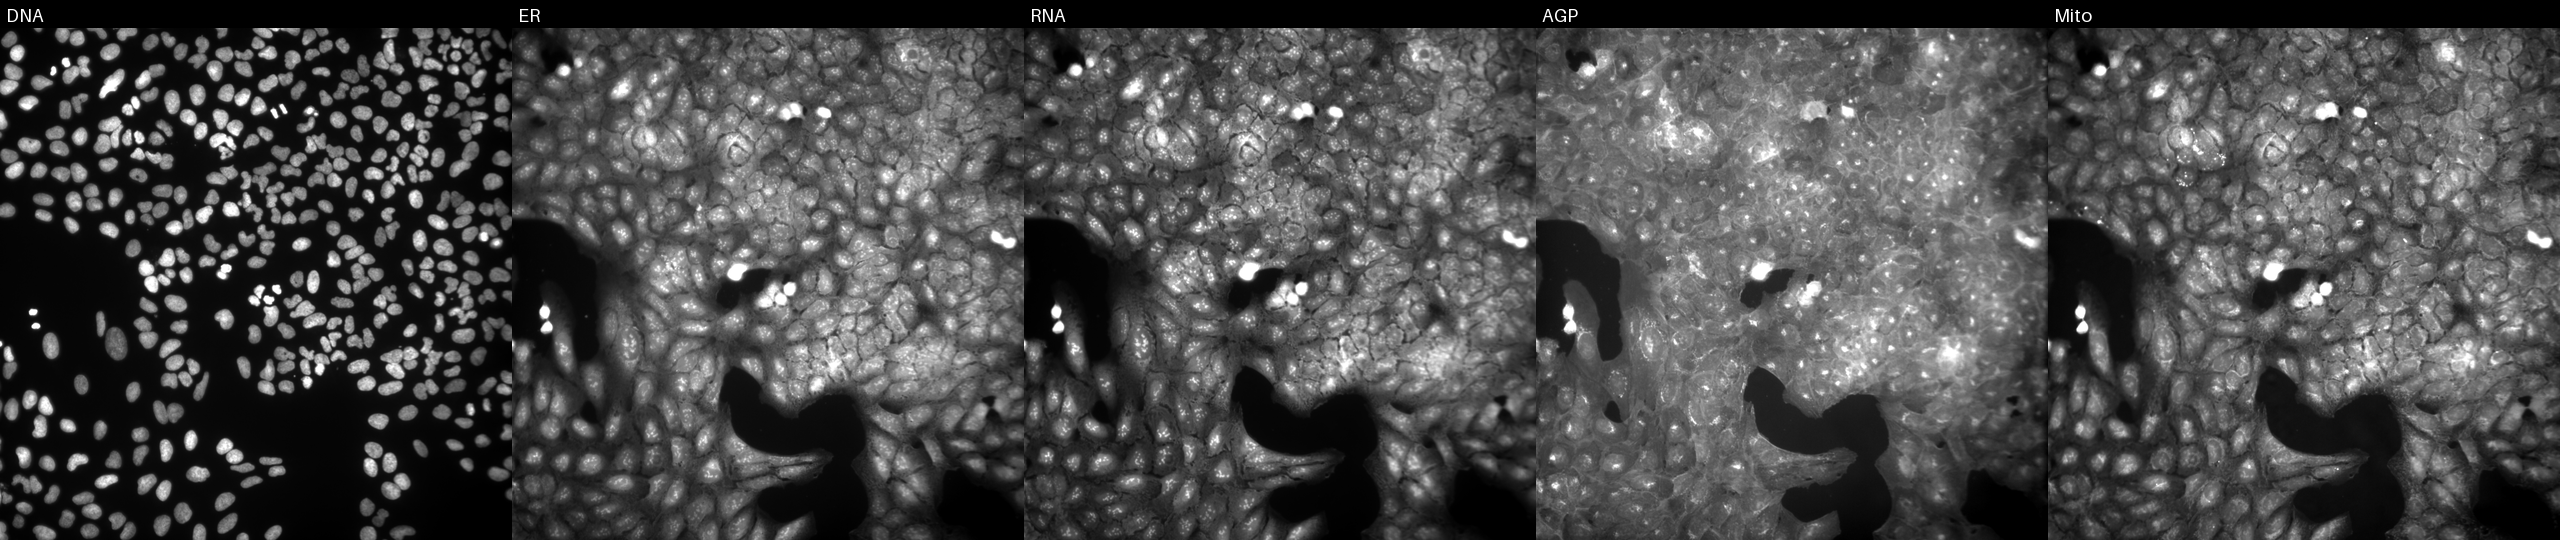
JUMP Cell Painting — COMPOUND plate. U2OS cells treated with a small-molecule compound (JUMP id JCP2022_085782). Channels (left→right): Hoechst 33342, concanavalin A, SYTO 14, phalloidin and WGA, MitoTracker.